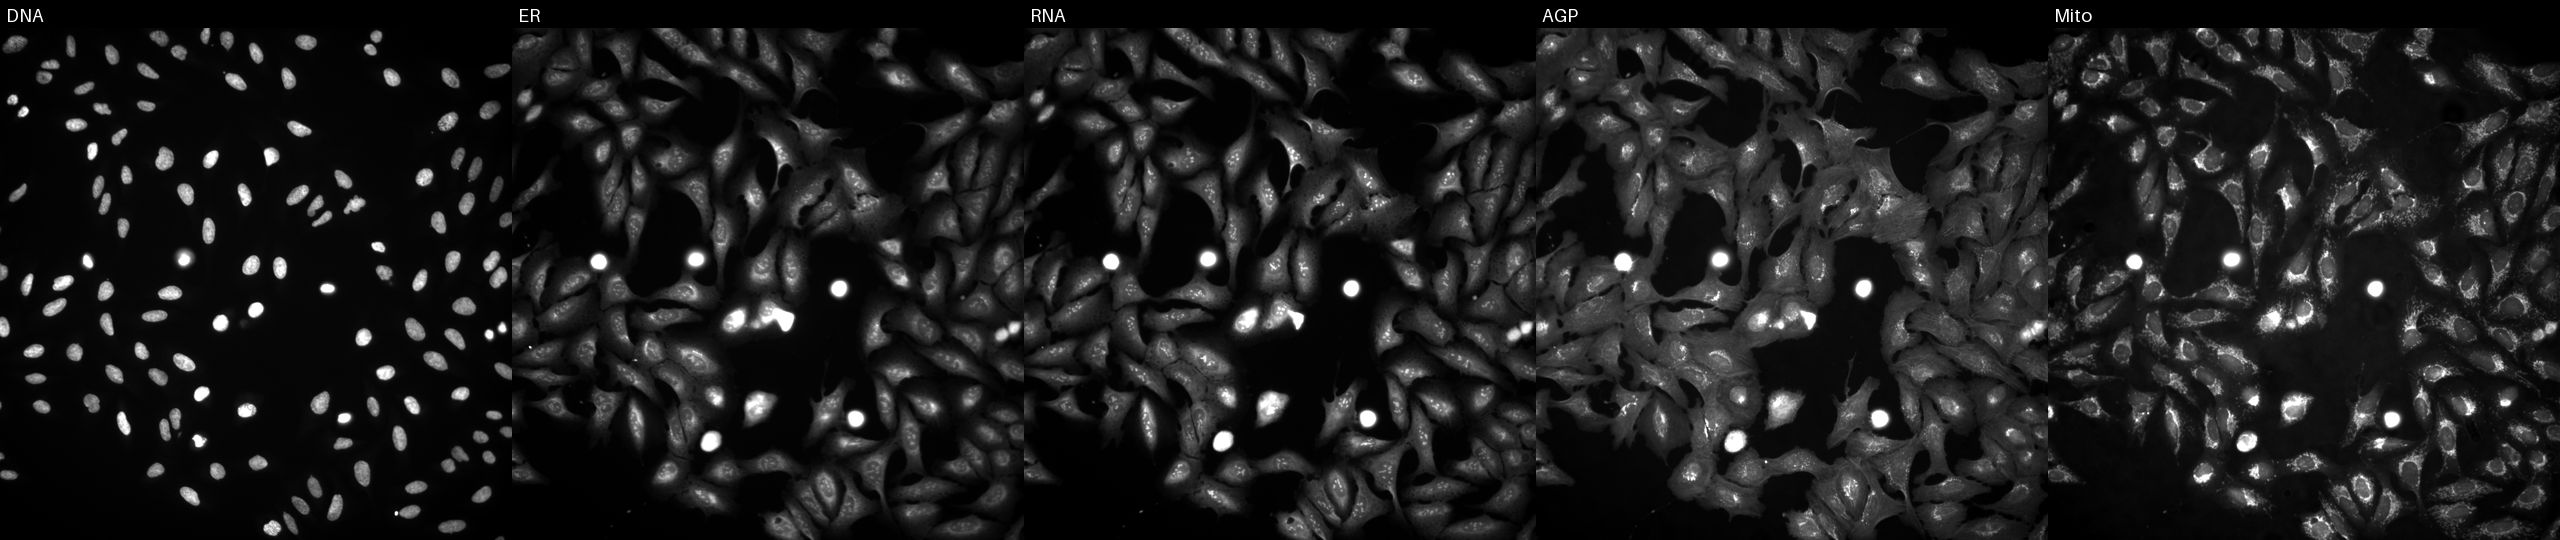
High-content fluorescence microscopy (Cell Painting). Cell line: U2OS. Perturbation: overexpressing FAM122C via ORF transduction. From left to right: DNA (nuclei); ER (endoplasmic reticulum); RNA (nucleoli and cytoplasmic RNA); AGP (actin cytoskeleton, Golgi, and plasma membrane); Mito (mitochondria).